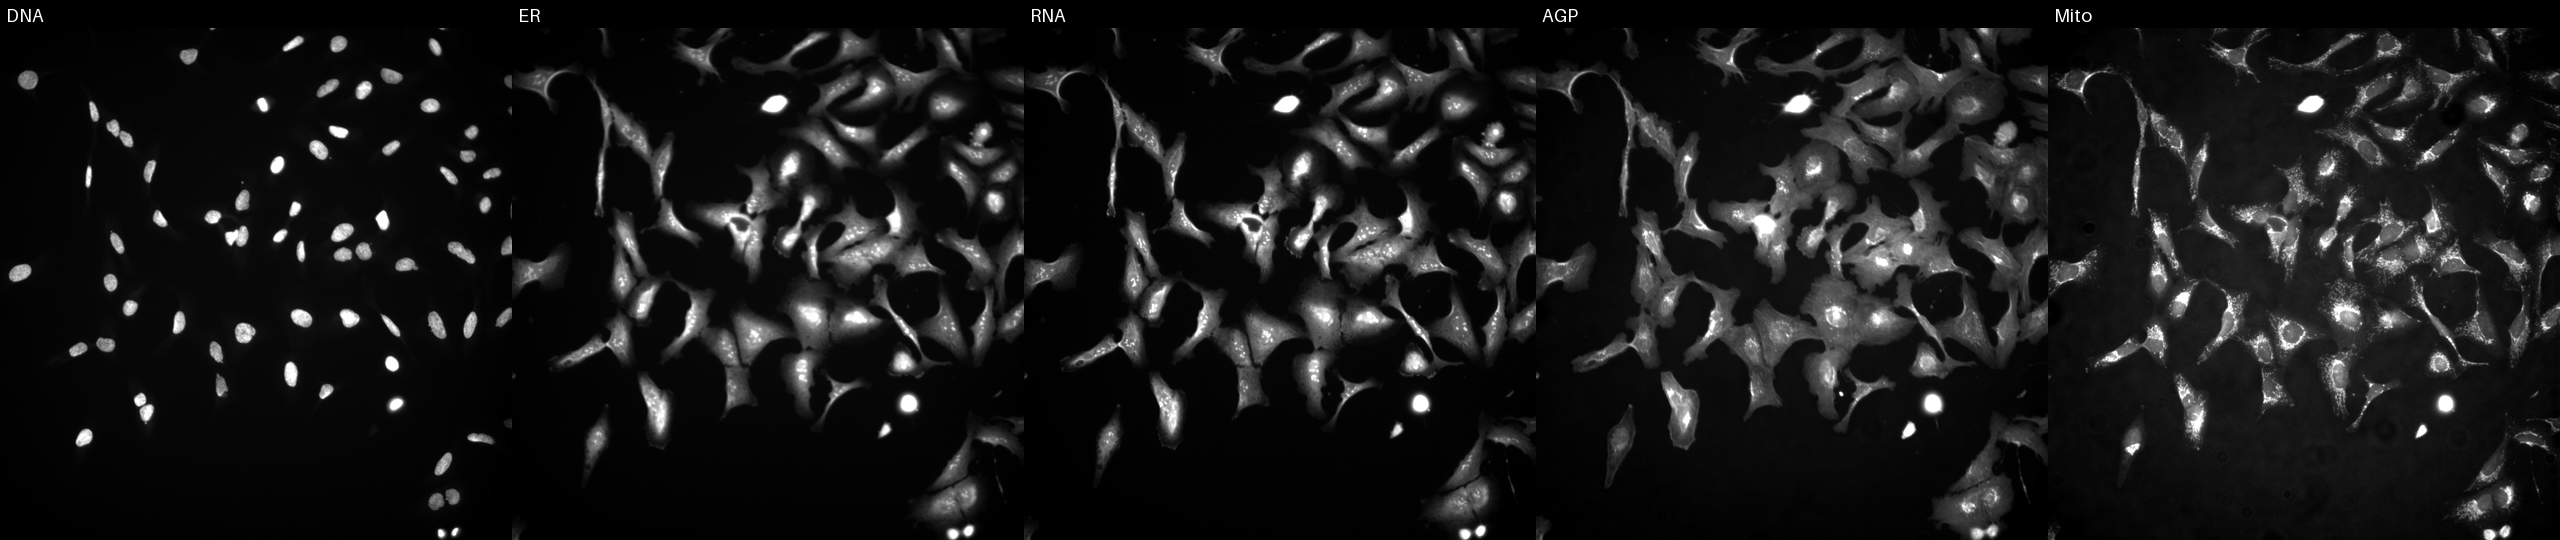
This image strip shows the five Cell Painting channels for a single field of U2OS cells transduced with a failed ORF construct (JUMP BAD CONSTRUCT marker) (JUMP id JCP2022_900001). Channels (left→right): DNA (nuclei); ER (endoplasmic reticulum); RNA (nucleoli and cytoplasmic RNA); AGP (actin cytoskeleton, Golgi, and plasma membrane); Mito (mitochondria).